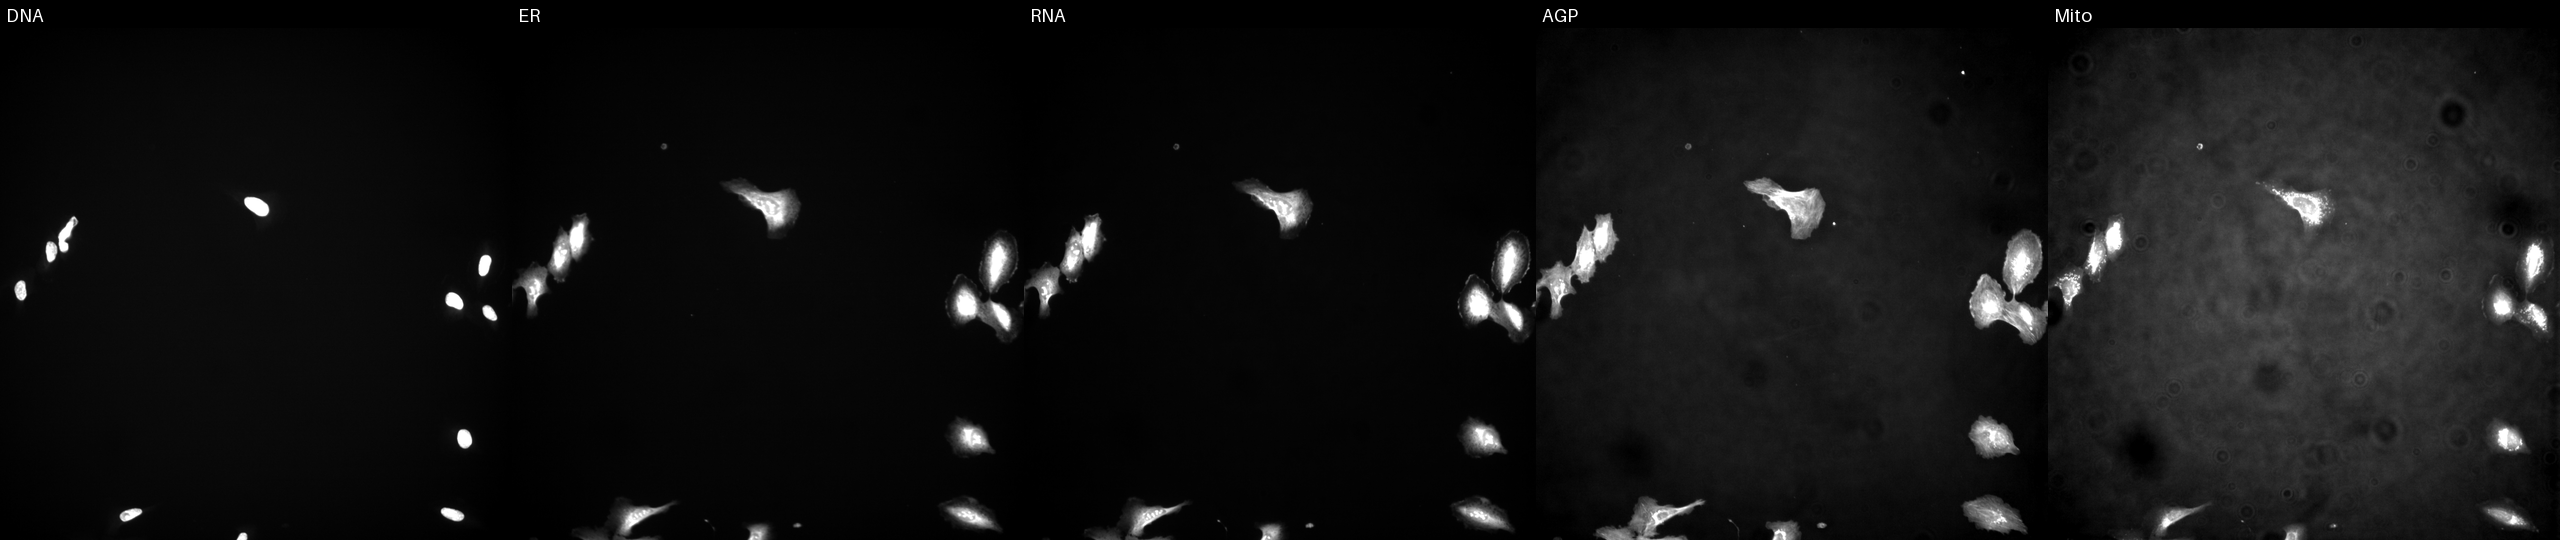
Five-channel Cell Painting image of U2OS cells overexpressing C6orf136 via ORF transduction. Channels (left→right): DNA, ER, RNA, AGP, and Mito.